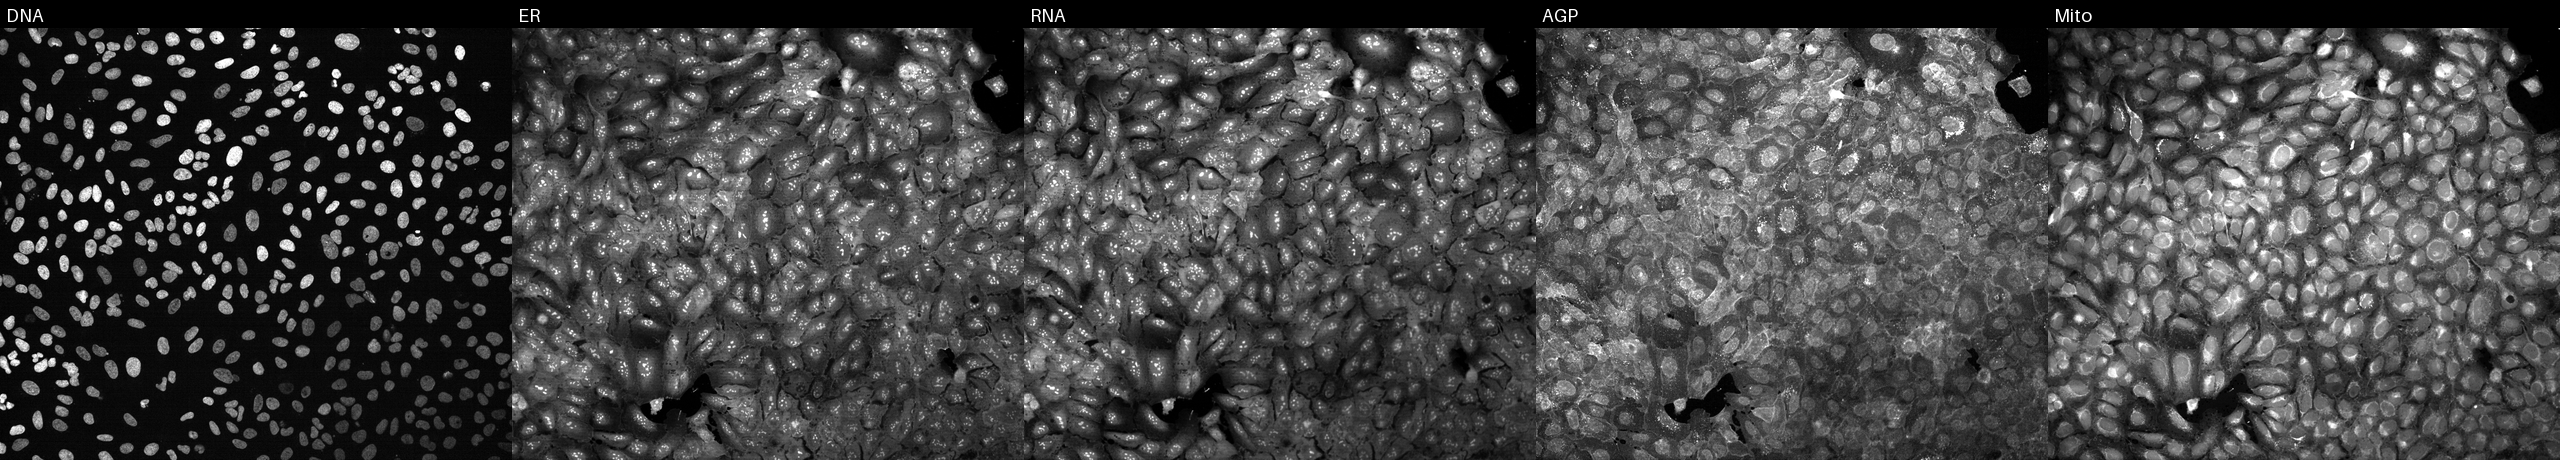
JUMP Cell Painting — CRISPR plate. U2OS cells with CDH17 knocked out by CRISPR. The five panels, left to right, show Hoechst 33342, concanavalin A, SYTO 14, phalloidin and WGA, MitoTracker. Source 13, plate CP-CC9-R1-02, well A21.